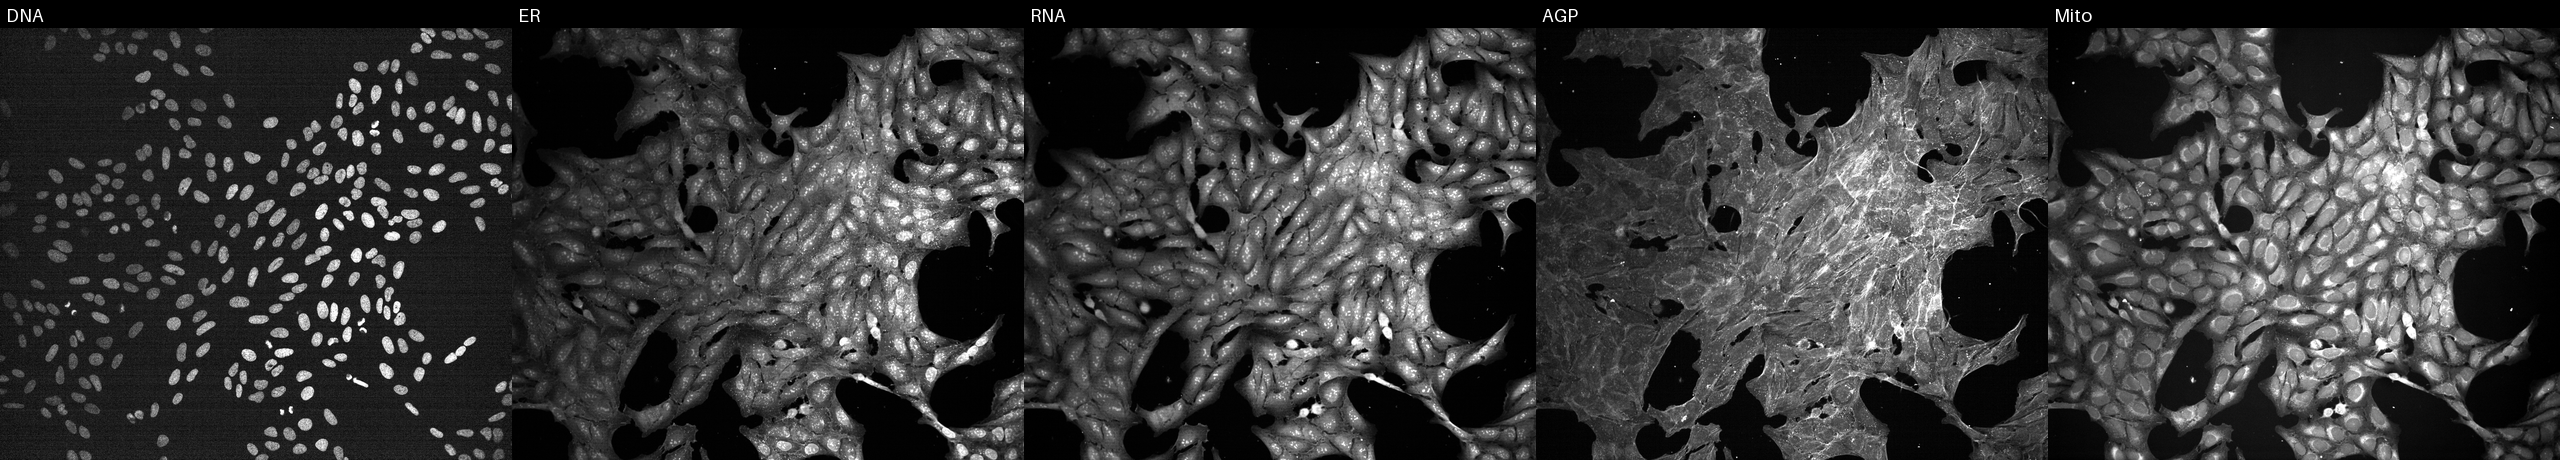
Five-channel Cell Painting image of U2OS cells perturbed with a small-molecule compound (InChIKey FNHKPVJBJVTLMP-UHFFFAOYSA-N) (JUMP id JCP2022_021751). Channels (left→right): Hoechst 33342, concanavalin A, SYTO 14, phalloidin and WGA, MitoTracker.